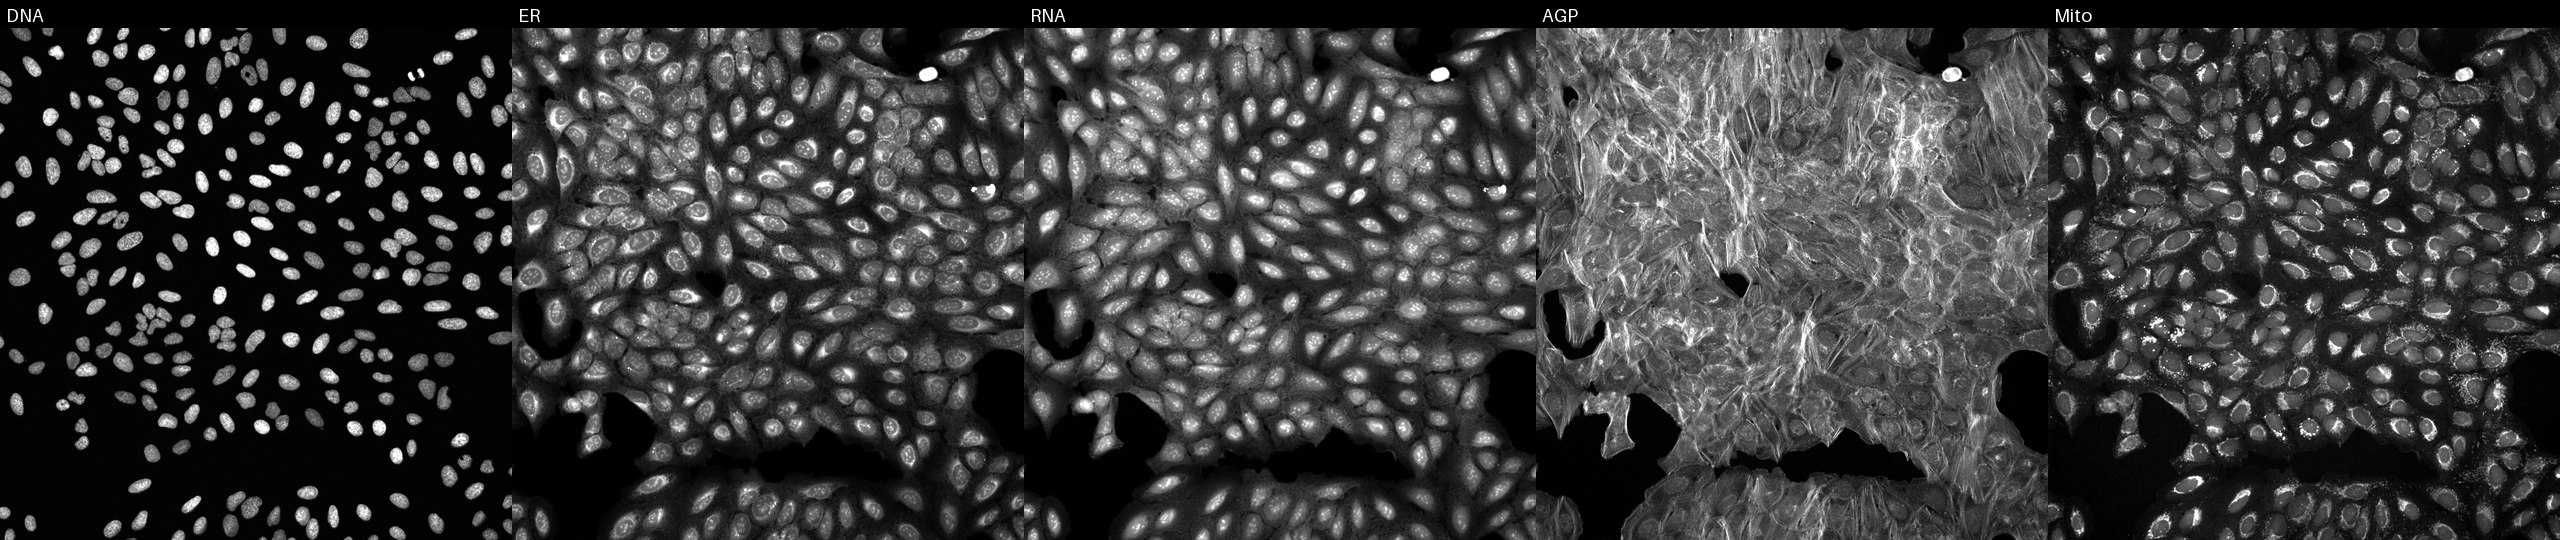
Panels show, left to right, DNA, ER, RNA, AGP, and Mito. U2OS osteosarcoma cells perturbed with a small-molecule compound (JUMP id JCP2022_034196). Cell Painting assay, JUMP-CP dataset.